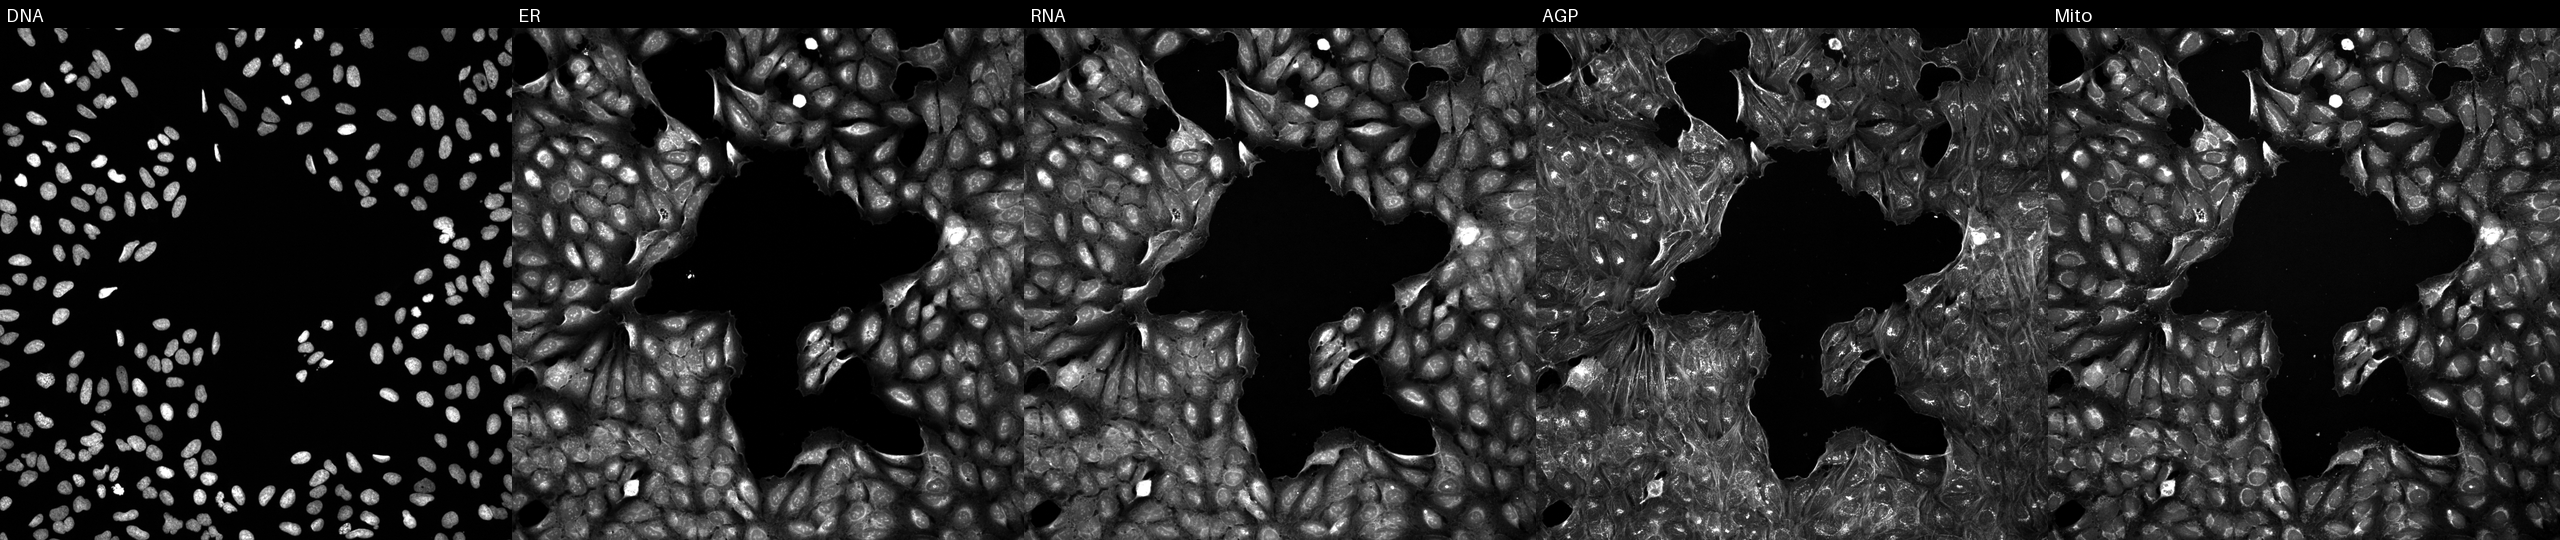
High-content fluorescence microscopy (Cell Painting). Cell line: U2OS. Perturbation: perturbed with a small-molecule compound (InChIKey IKDXYEOTMKMCQM-UHFFFAOYSA-N) (JUMP id JCP2022_035565). Panels show, left to right, DNA (nuclei); ER (endoplasmic reticulum); RNA (nucleoli and cytoplasmic RNA); AGP (actin cytoskeleton, Golgi, and plasma membrane); Mito (mitochondria). Source 5, plate APTJUM105, well E12.